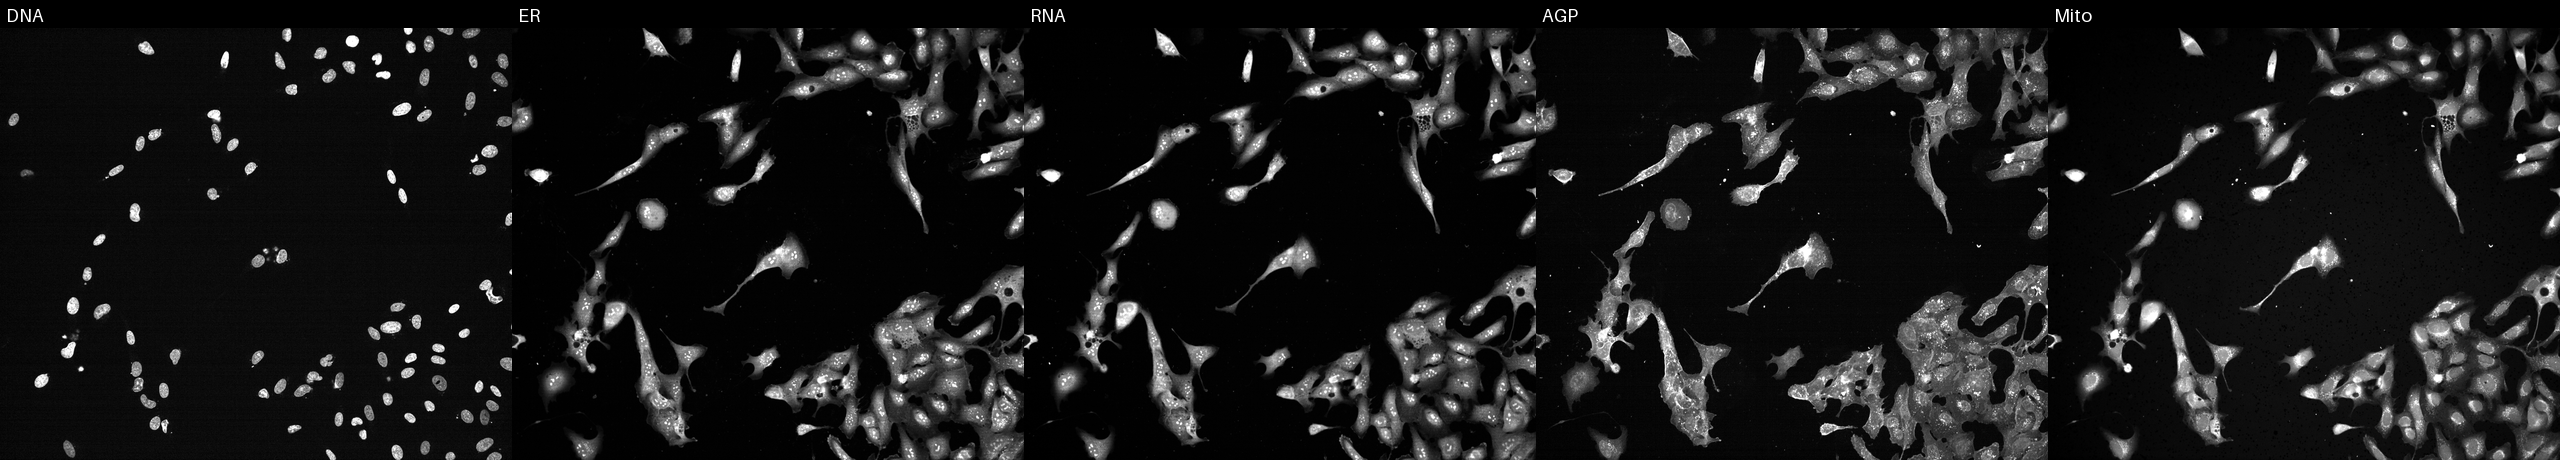
U2OS cells, Cell Painting assay, CRISPR-edited to disrupt PSMC6 (JUMP id JCP2022_805630). Panels show, left to right, Hoechst 33342, concanavalin A, SYTO 14, phalloidin and WGA, MitoTracker. Each panel is percentile-stretched 16-bit fluorescence.